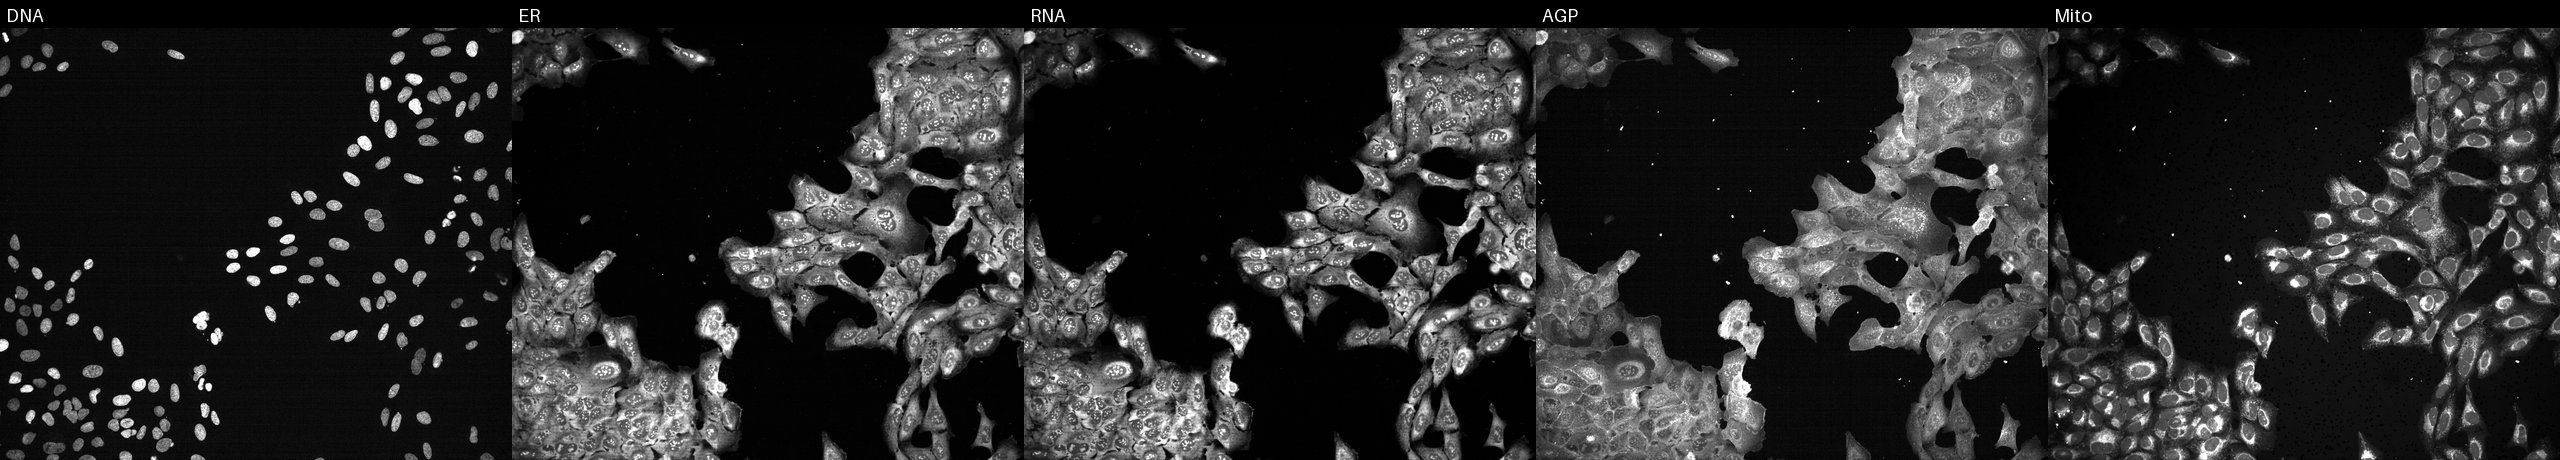
High-content fluorescence microscopy (Cell Painting). Cell line: U2OS. Perturbation: with BAG1 knocked out by CRISPR. Panels show, left to right, DNA (nuclei); ER (endoplasmic reticulum); RNA (nucleoli and cytoplasmic RNA); AGP (actin cytoskeleton, Golgi, and plasma membrane); Mito (mitochondria).